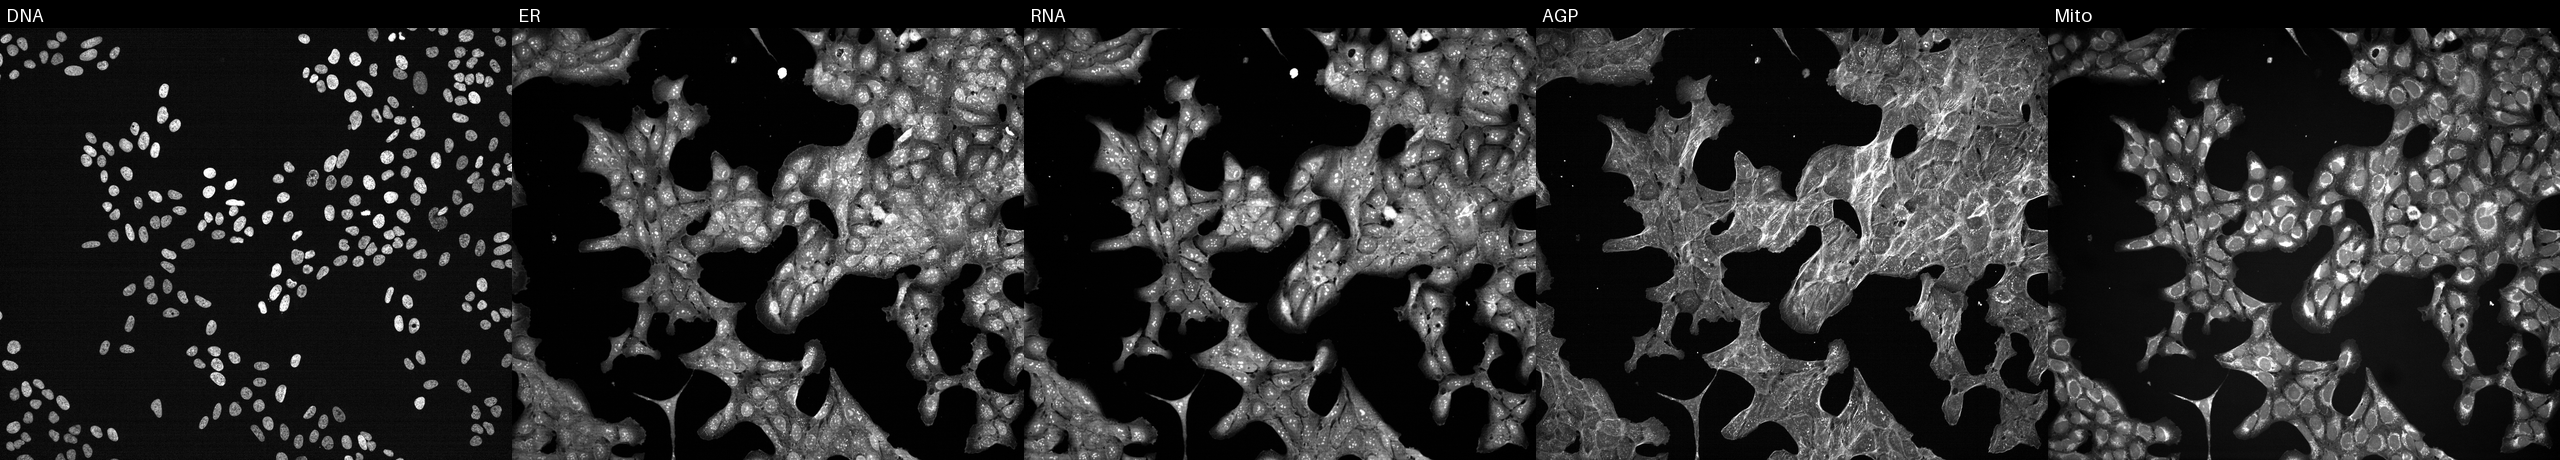
This image strip shows the five Cell Painting channels for a single field of U2OS cells perturbed with a small-molecule compound (InChIKey PHOGQKDIVUJGMJ-UHFFFAOYSA-N) (JUMP id JCP2022_068634). From left to right: DNA, ER, RNA, AGP, and Mito.